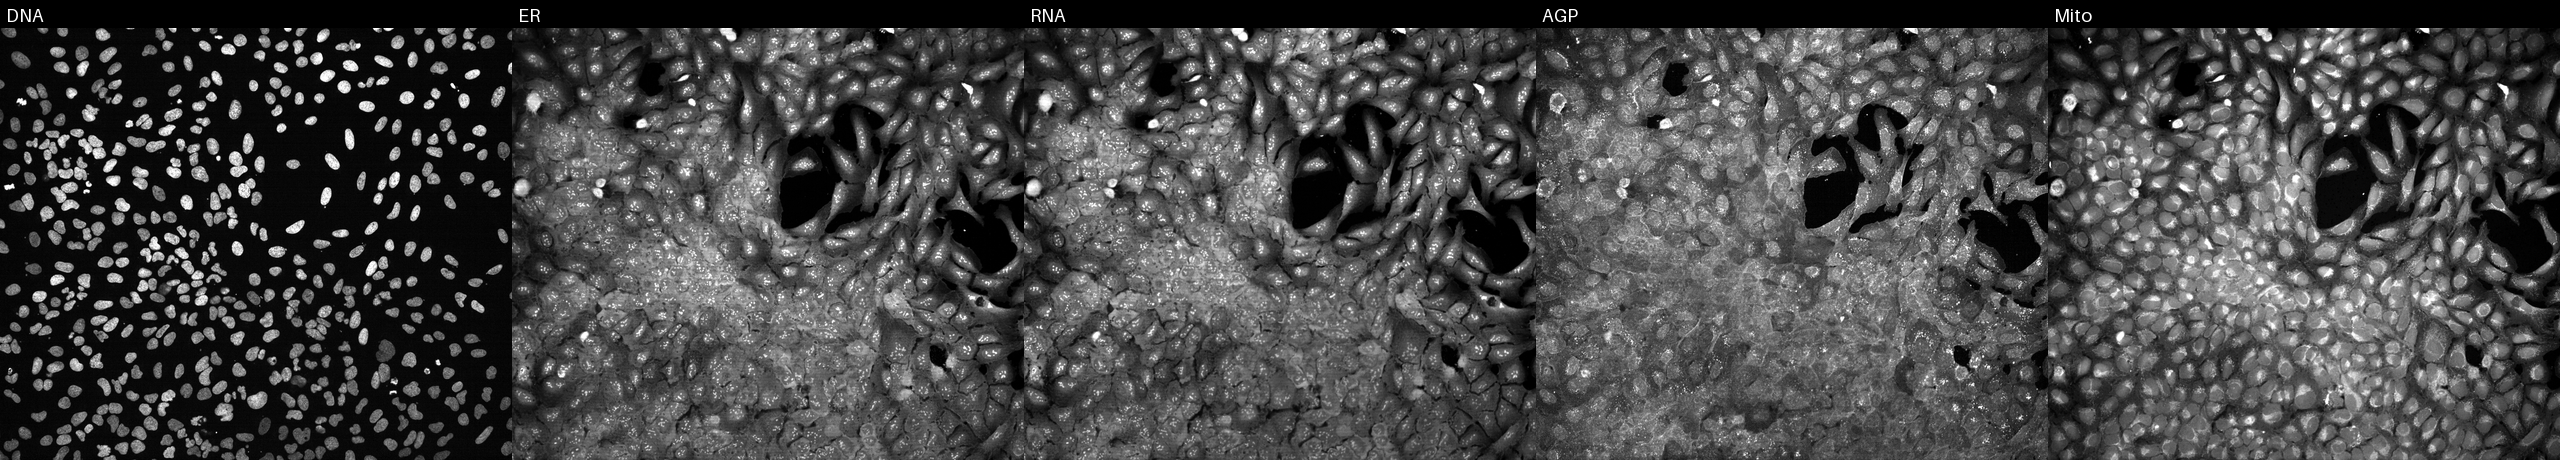
High-content fluorescence microscopy (Cell Painting). Cell line: U2OS. Perturbation: CRISPR-edited to disrupt CD28. From left to right: DNA, ER, RNA, AGP, and Mito.